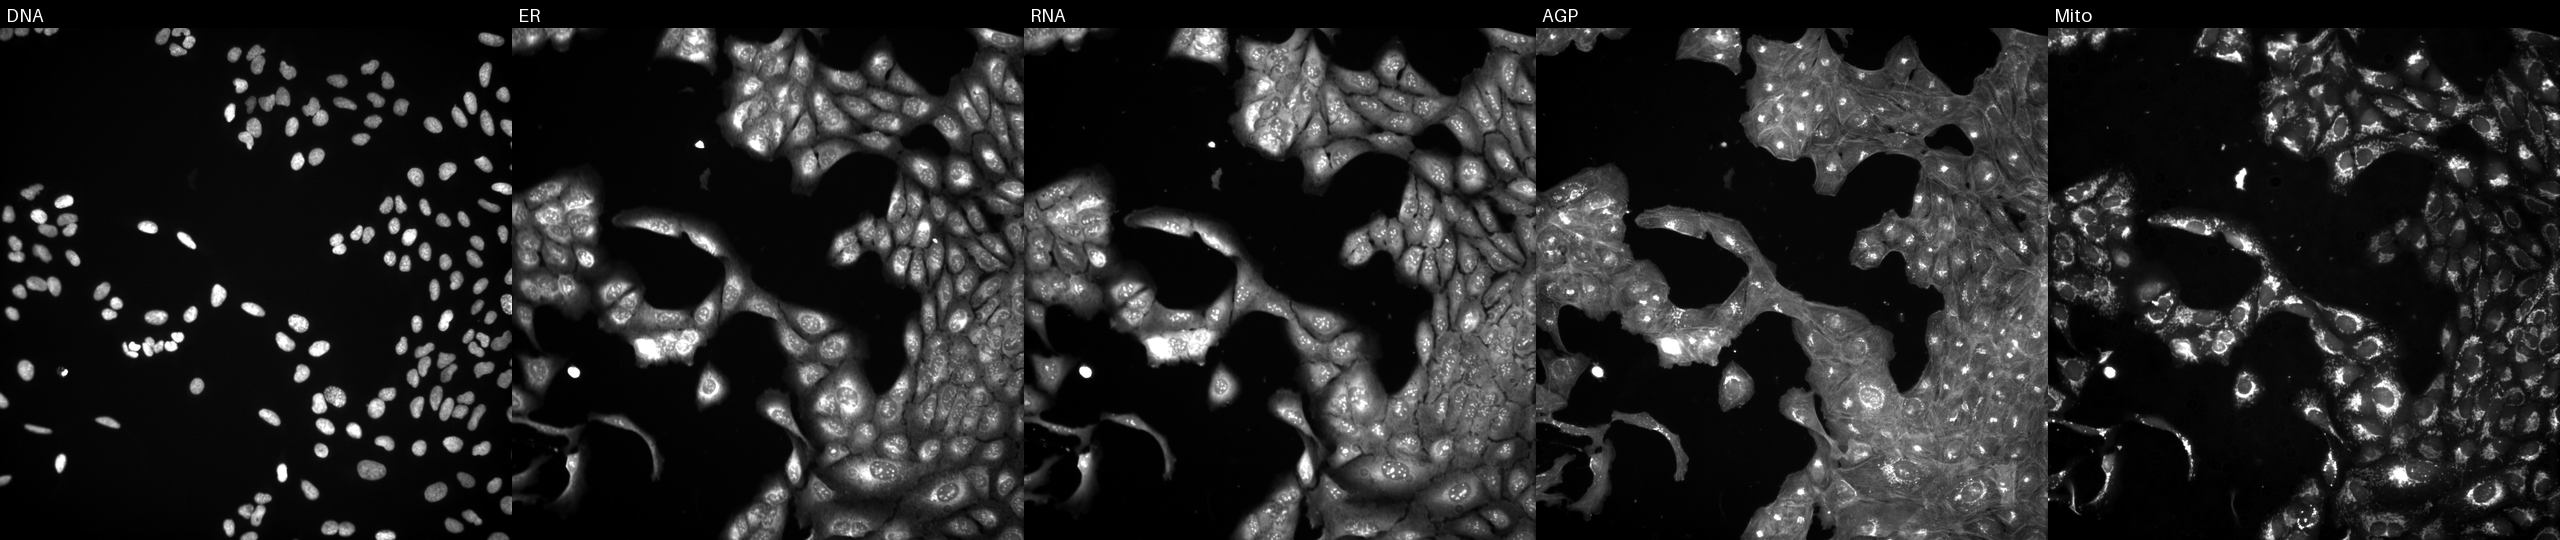
High-content fluorescence microscopy (Cell Painting). Cell line: U2OS. Perturbation: treated with DMSO vehicle only (negative control). From left to right: DNA, ER, RNA, AGP, and Mito.